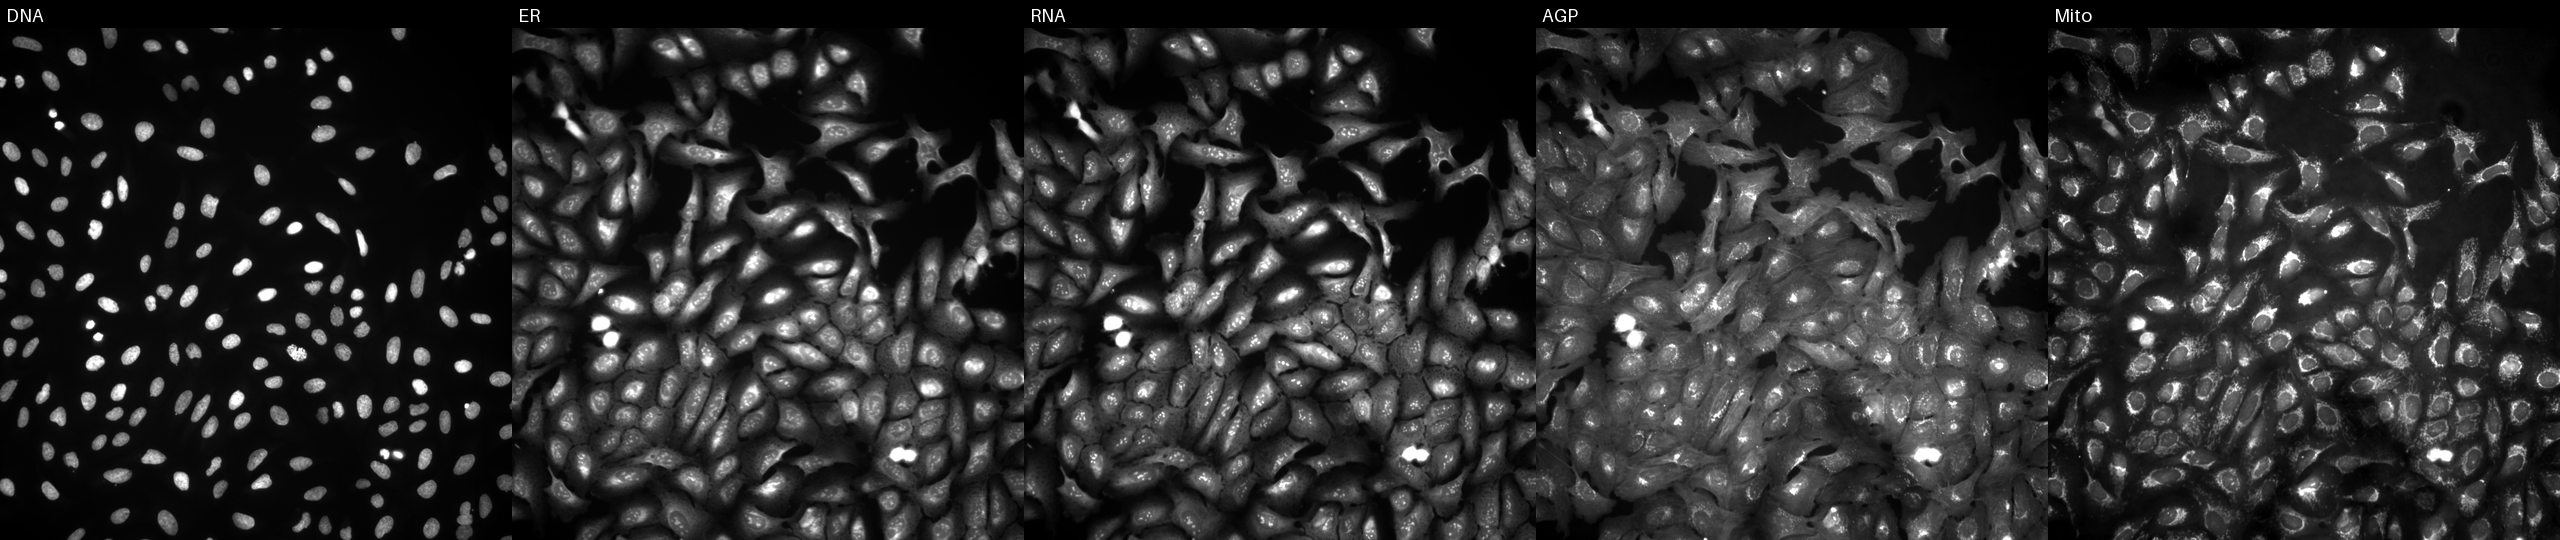
High-content fluorescence microscopy (Cell Painting). Cell line: U2OS. Perturbation: overexpressing KYAT1 via ORF transduction. Channels (left→right): DNA (nuclei); ER (endoplasmic reticulum); RNA (nucleoli and cytoplasmic RNA); AGP (actin cytoskeleton, Golgi, and plasma membrane); Mito (mitochondria).